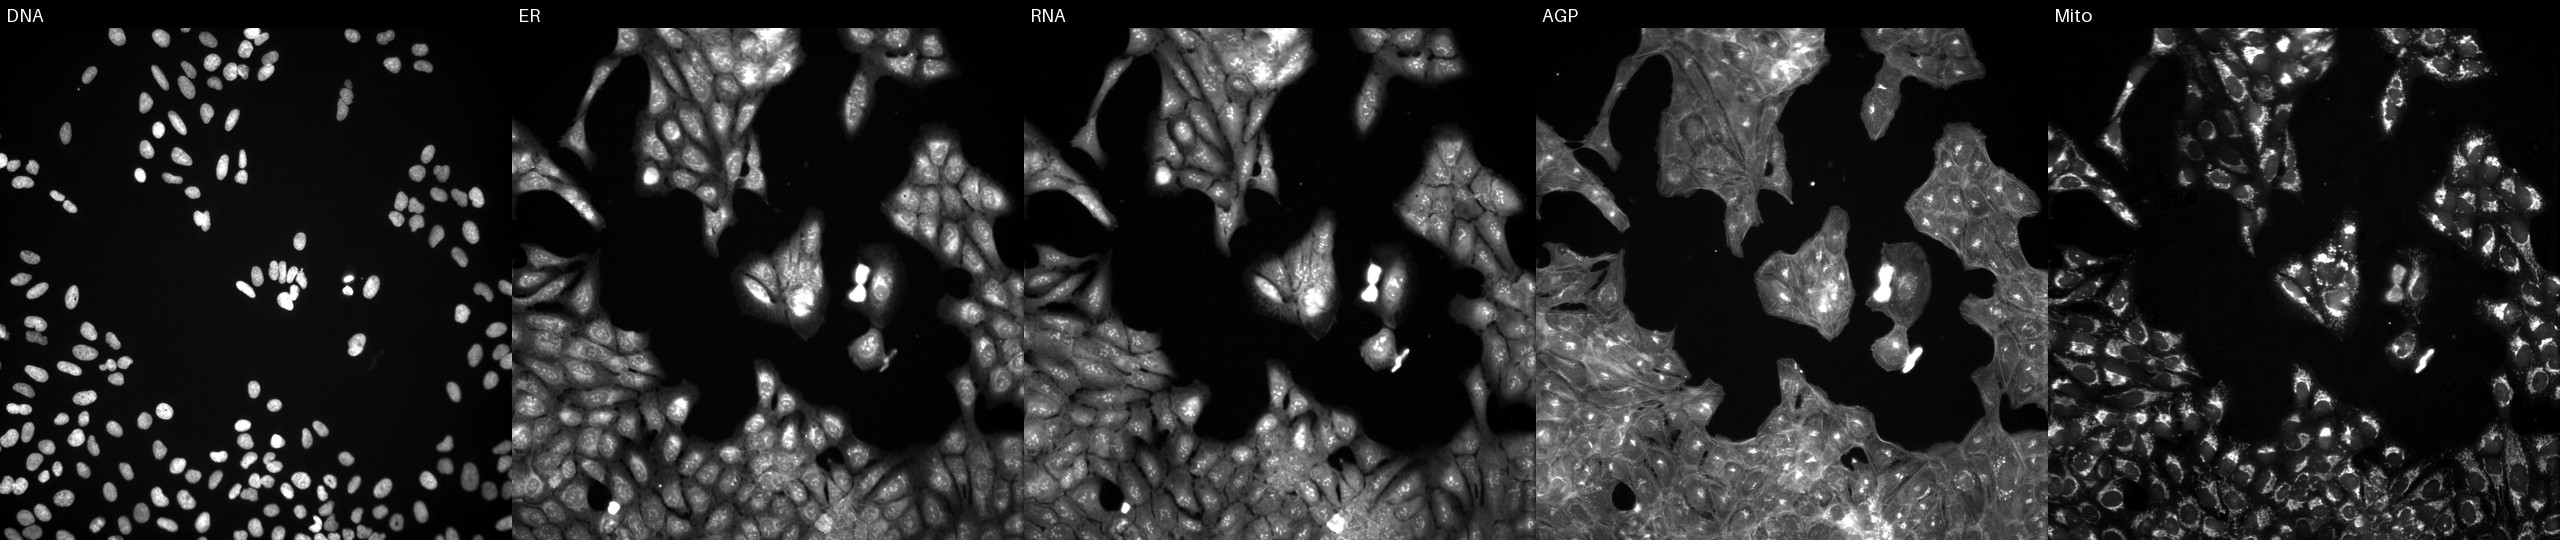
JUMP Cell Painting — TARGET2 plate. U2OS cells perturbed with a small-molecule compound. The five panels, left to right, show Hoechst 33342, concanavalin A, SYTO 14, phalloidin and WGA, MitoTracker.